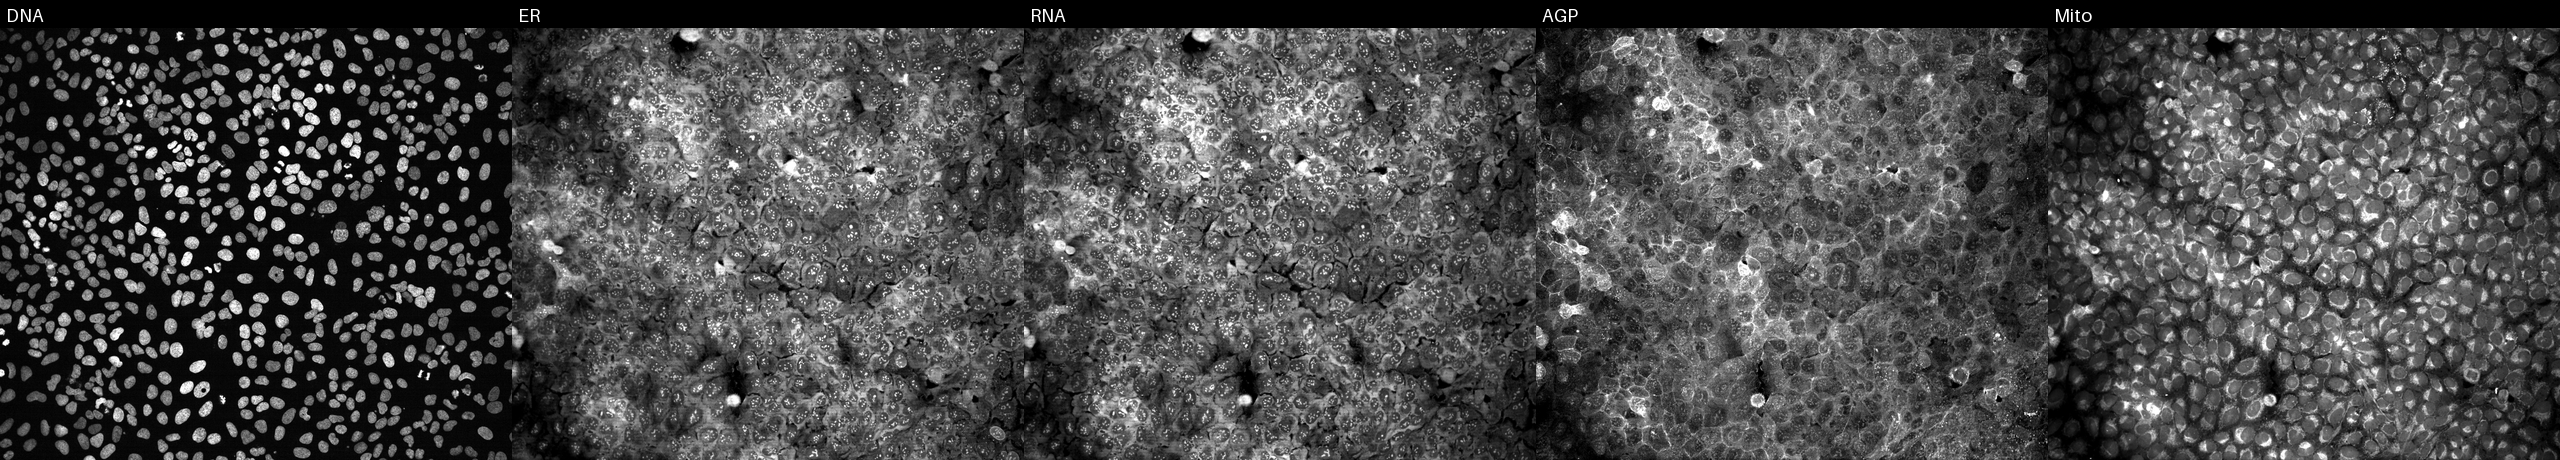
This image strip shows the five Cell Painting channels for a single field of U2OS cells treated with quinidine (positive-control compound). Panels show, left to right, Hoechst 33342, concanavalin A, SYTO 14, phalloidin and WGA, MitoTracker.